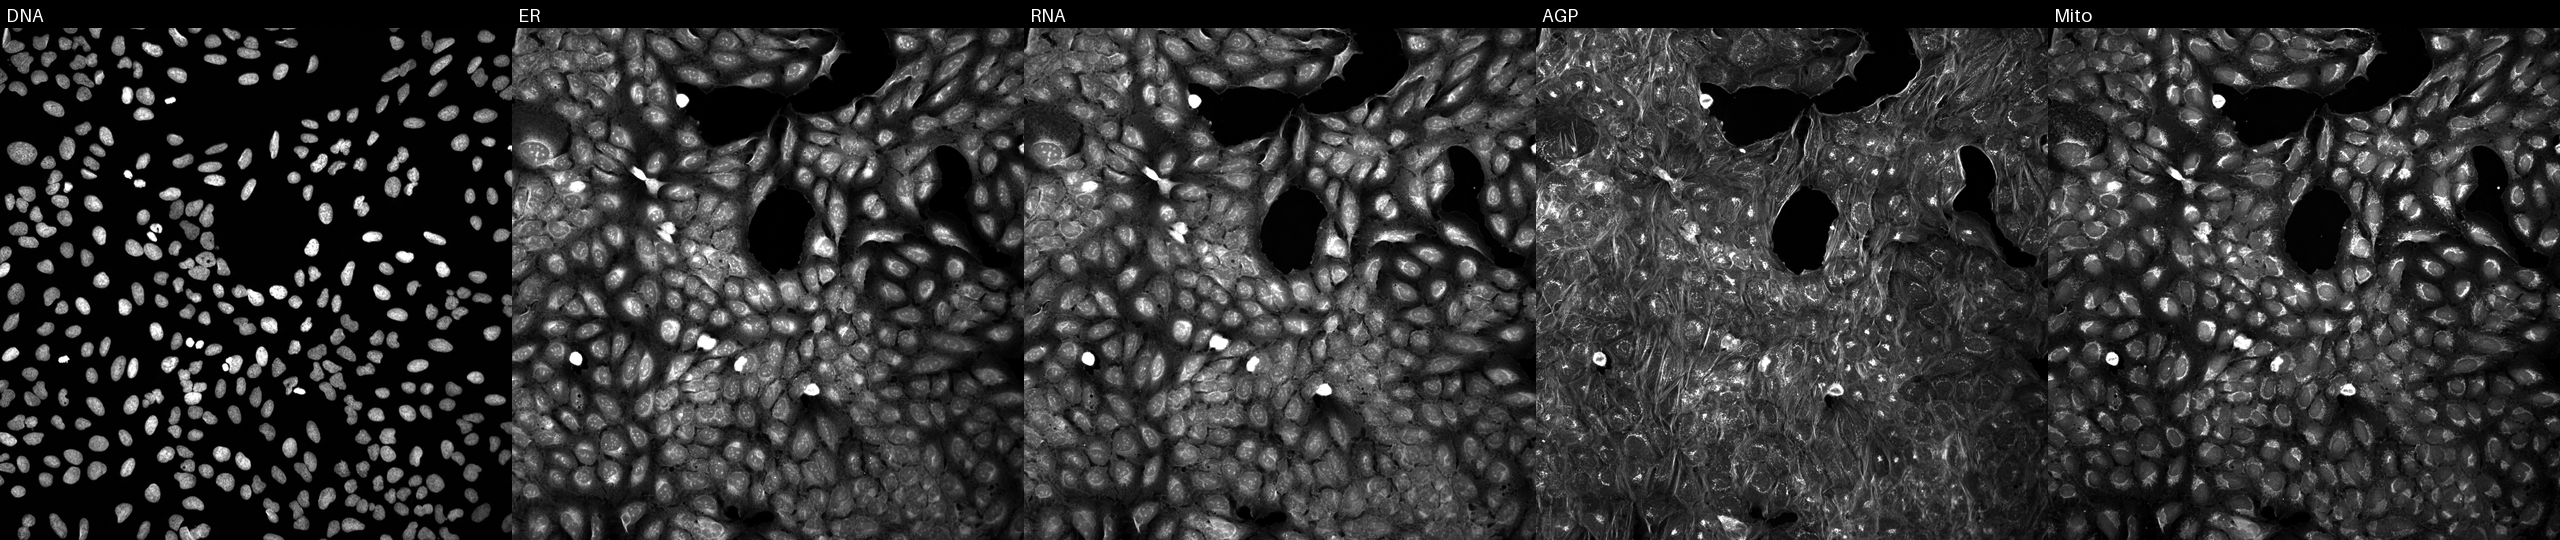
JUMP Cell Painting — COMPOUND plate. U2OS cells perturbed with a small-molecule compound (InChIKey JOINNOFFUPAING-UHFFFAOYSA-N). Panels show, left to right, DNA (nuclei); ER (endoplasmic reticulum); RNA (nucleoli and cytoplasmic RNA); AGP (actin cytoskeleton, Golgi, and plasma membrane); Mito (mitochondria).